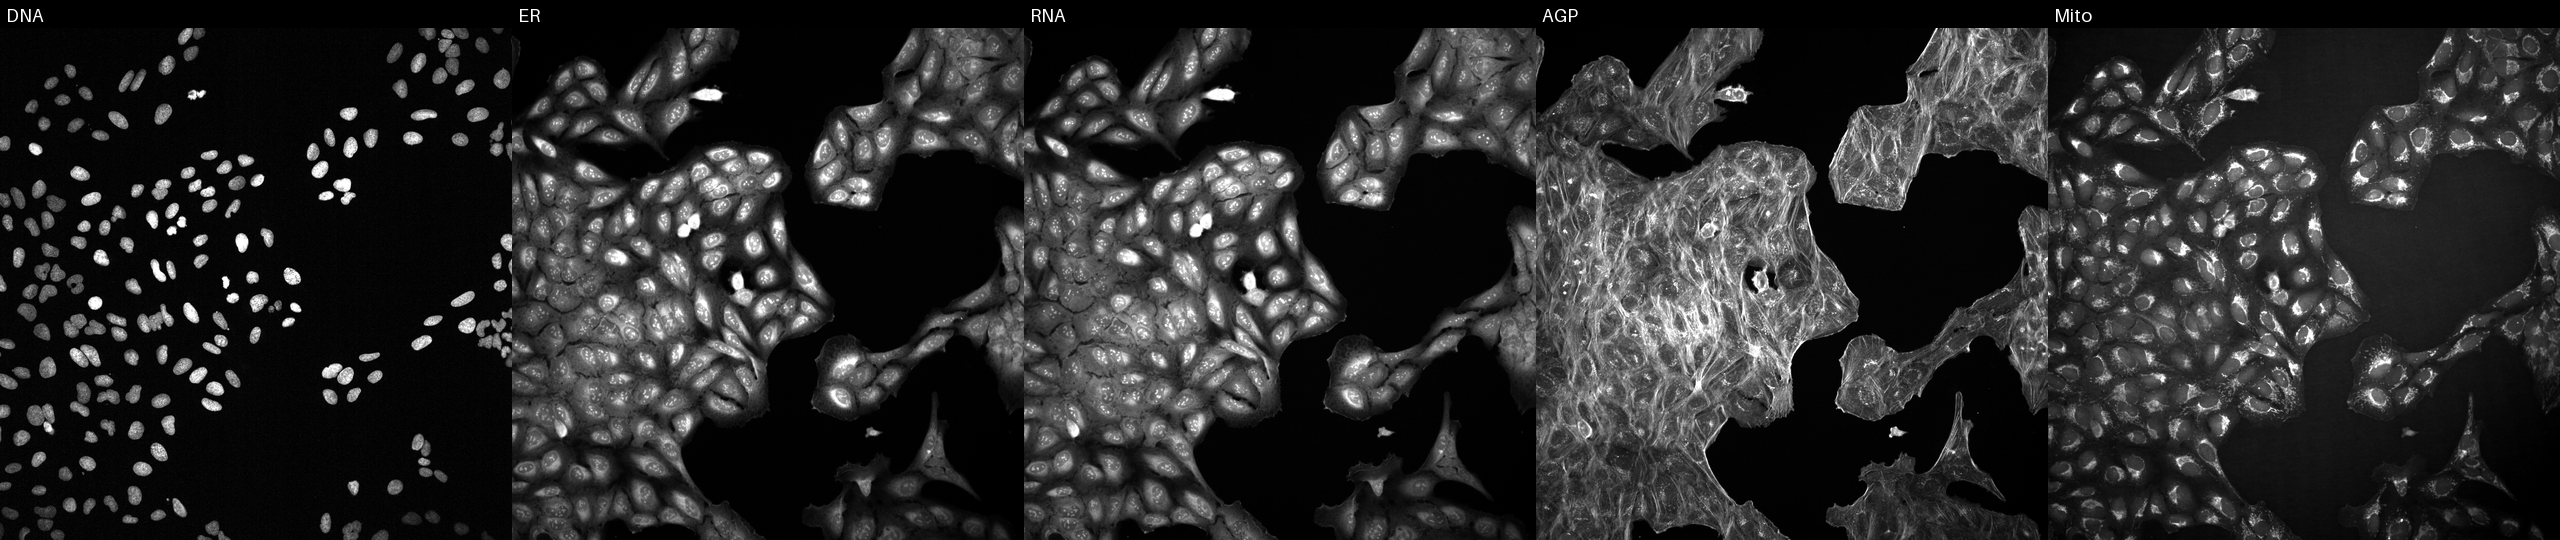
U2OS cells, Cell Painting assay, with an unidentified perturbation (not annotated in JUMP metadata). The five panels, left to right, show Hoechst 33342, concanavalin A, SYTO 14, phalloidin and WGA, MitoTracker. Each panel is percentile-stretched 16-bit fluorescence.